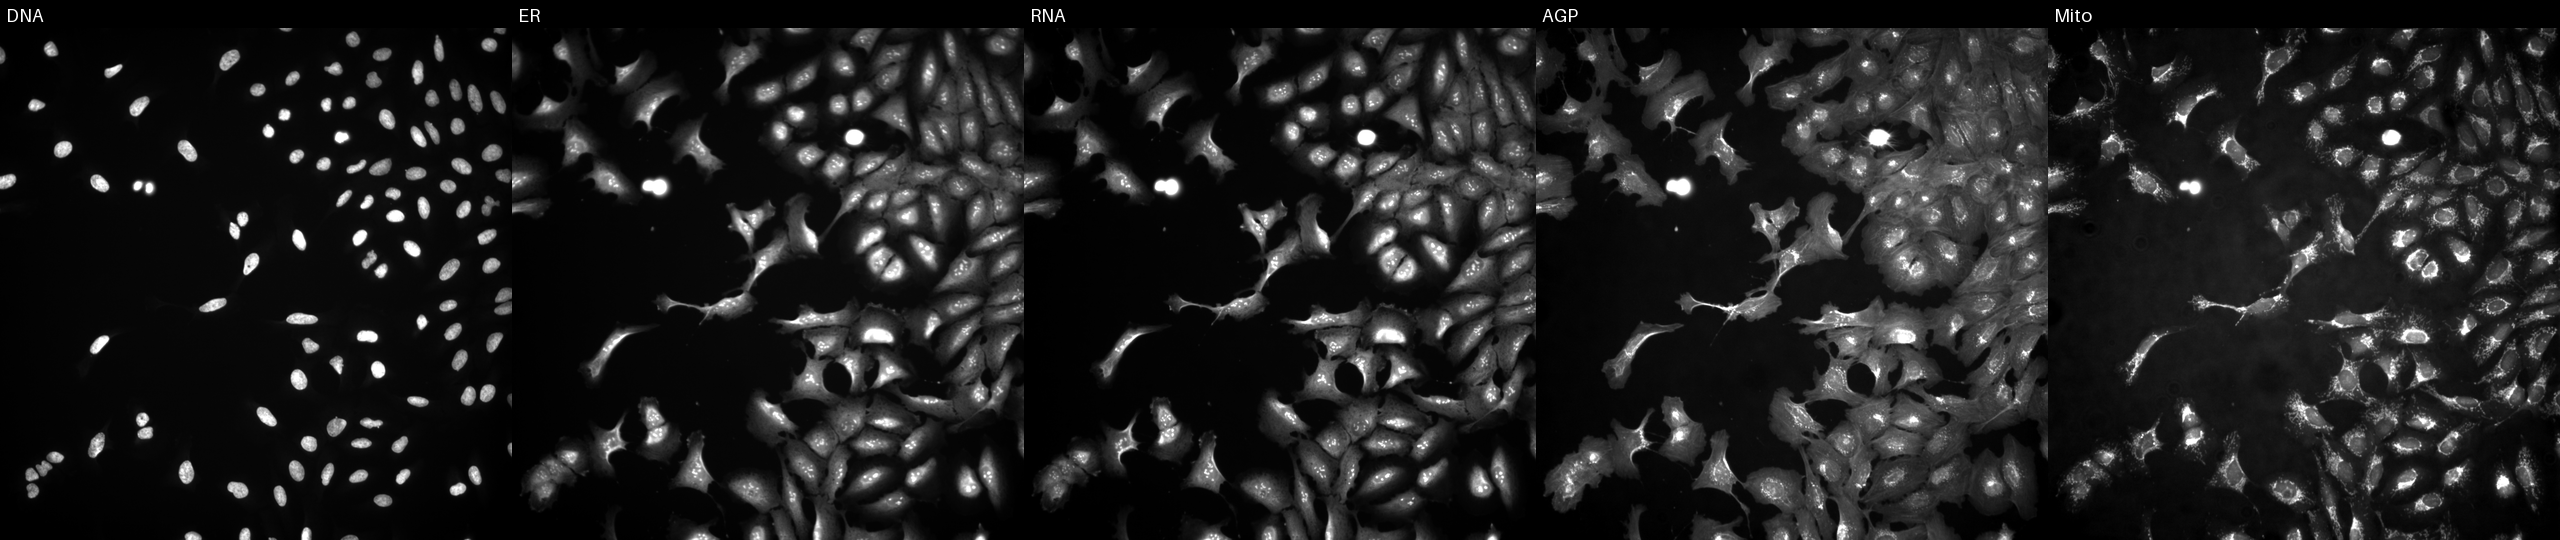
JUMP Cell Painting — ORF plate. U2OS cells transduced with an ORF construct for CTCF (JUMP id JCP2022_902338). Panels show, left to right, DNA (nuclei); ER (endoplasmic reticulum); RNA (nucleoli and cytoplasmic RNA); AGP (actin cytoskeleton, Golgi, and plasma membrane); Mito (mitochondria). Source 4, plate BR00117035, well G05.